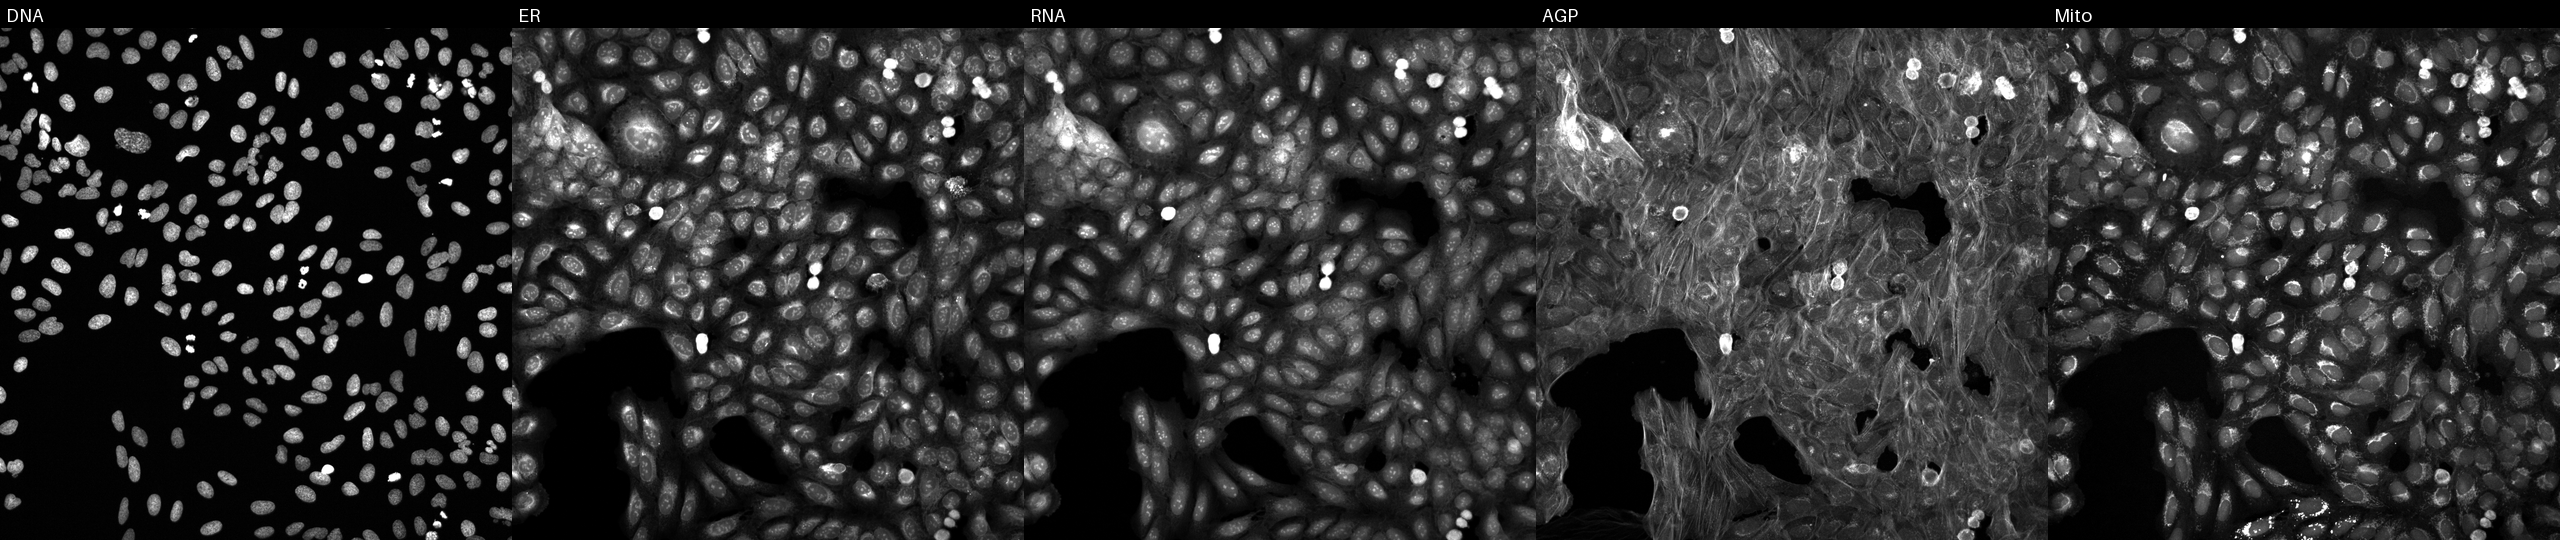
High-content fluorescence microscopy (Cell Painting). Cell line: U2OS. Perturbation: treated with a small-molecule compound (InChIKey NYNZQNWKBKUAII-UHFFFAOYSA-N) (JUMP id JCP2022_062184). Panels show, left to right, DNA, ER, RNA, AGP, and Mito. Source 6, plate 110000294901, well O21.